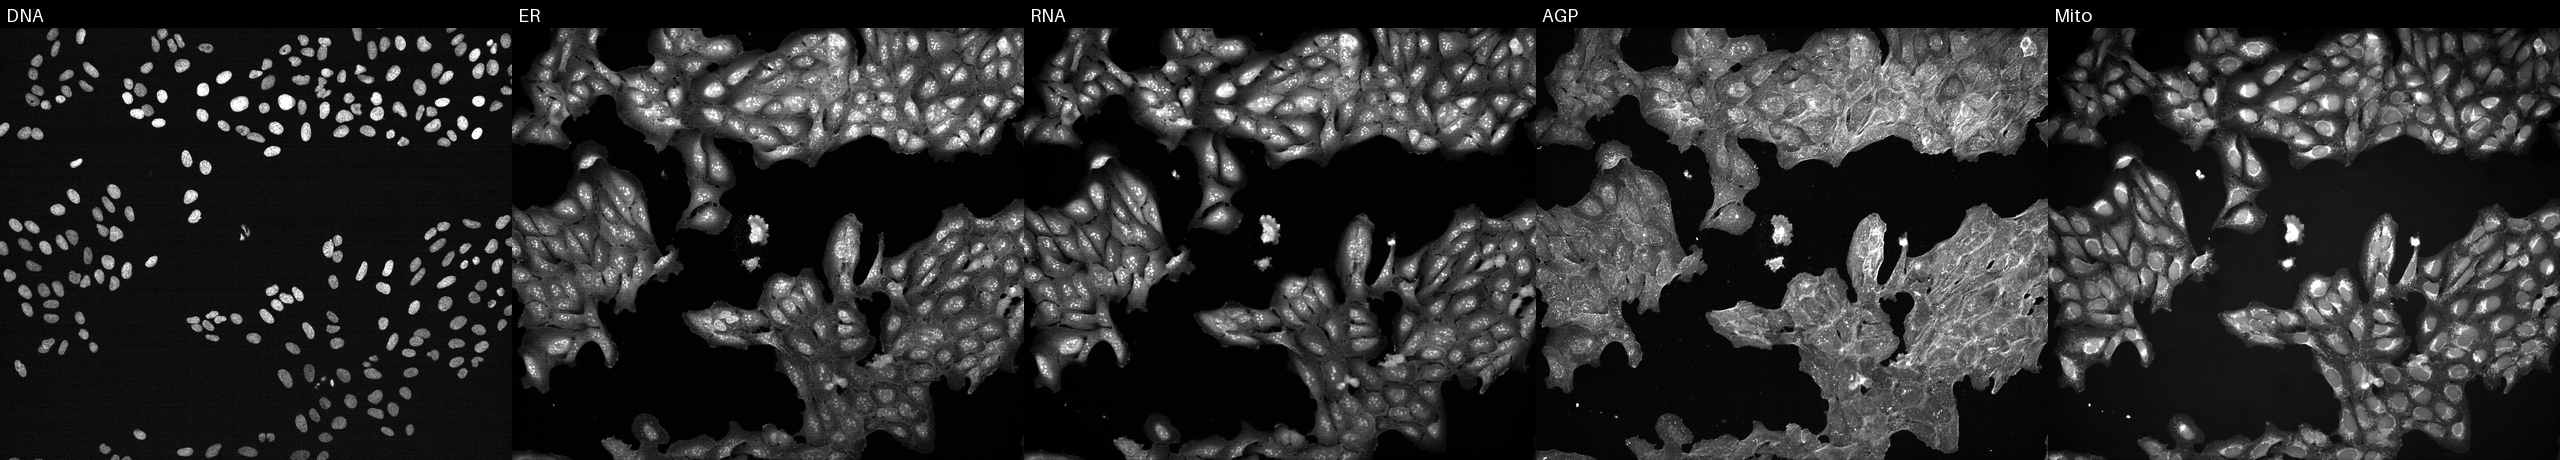
This image strip shows the five Cell Painting channels for a single field of U2OS cells perturbed with a small-molecule compound. Panels show, left to right, DNA (nuclei); ER (endoplasmic reticulum); RNA (nucleoli and cytoplasmic RNA); AGP (actin cytoskeleton, Golgi, and plasma membrane); Mito (mitochondria). Source 7, plate CP2-SC1-25, well O14.